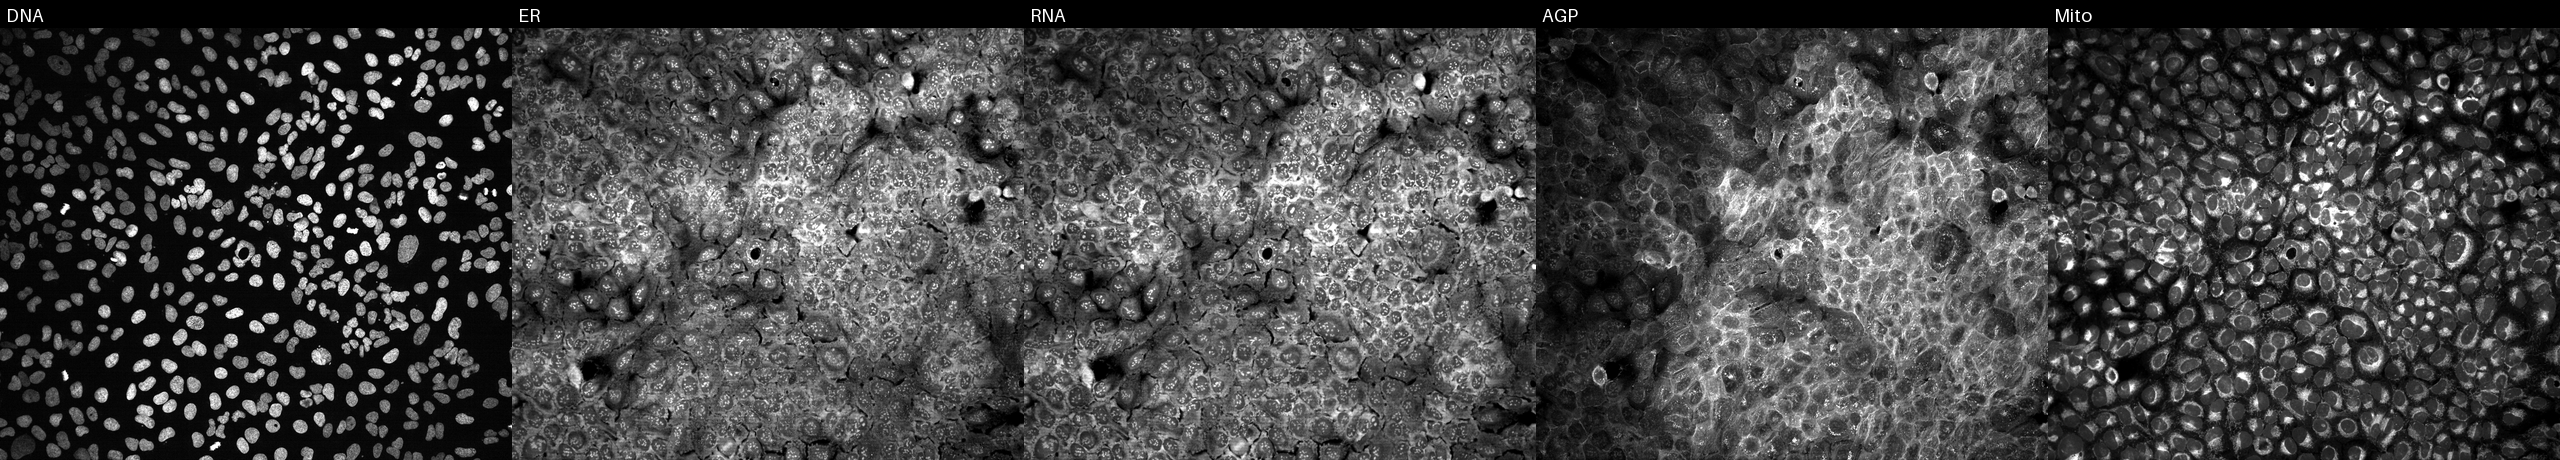
Five-channel Cell Painting image of U2OS cells CRISPR-edited to disrupt AGBL3 (JUMP id JCP2022_800302). Channels (left→right): DNA (nuclei); ER (endoplasmic reticulum); RNA (nucleoli and cytoplasmic RNA); AGP (actin cytoskeleton, Golgi, and plasma membrane); Mito (mitochondria).